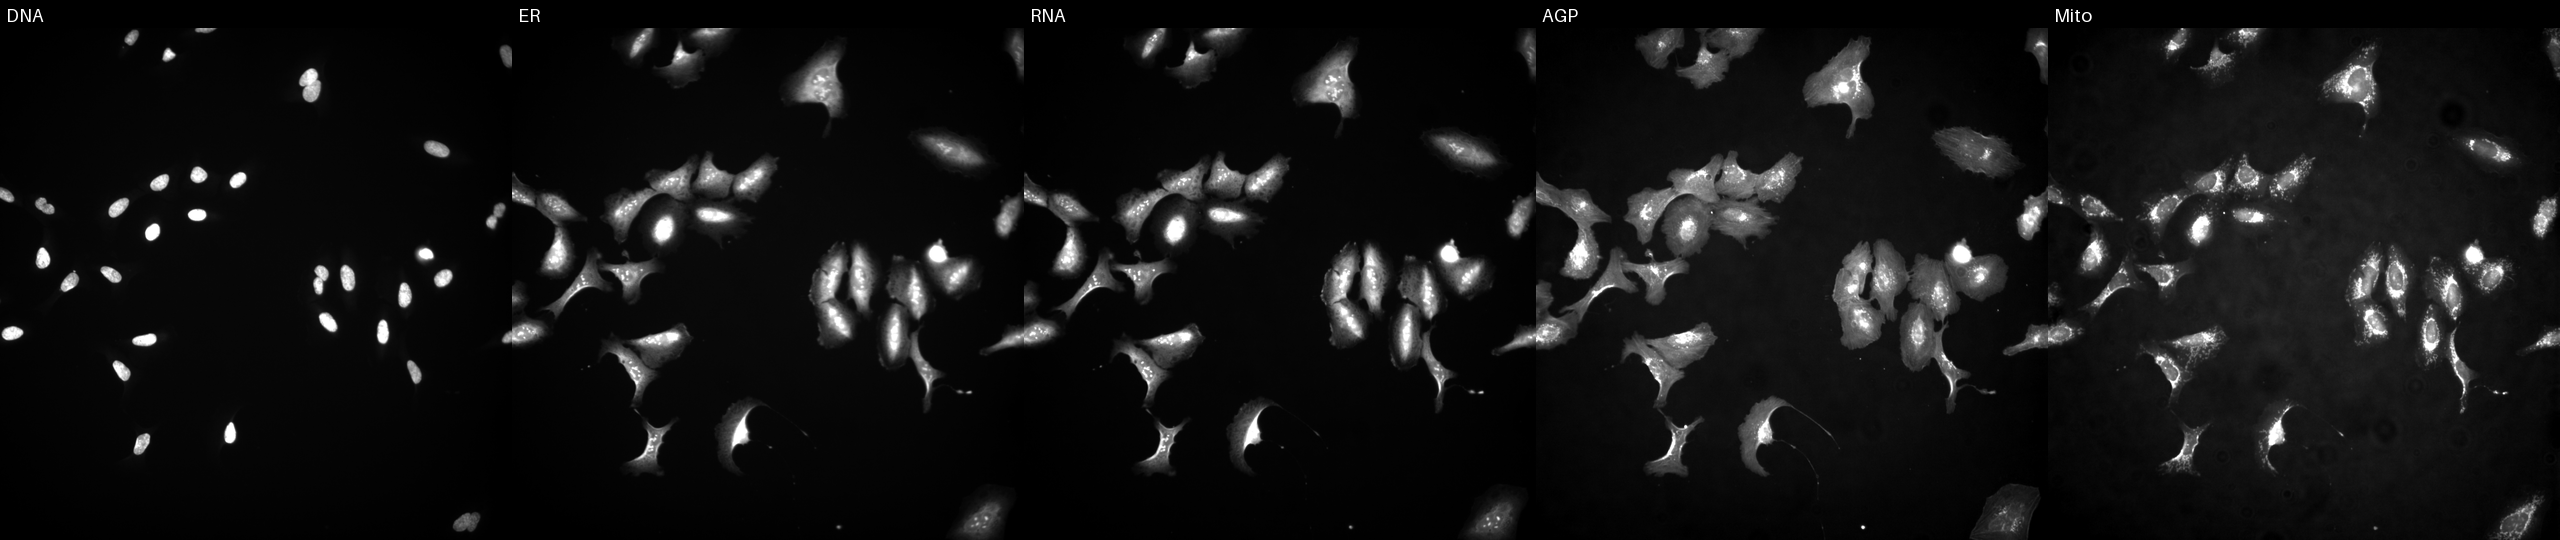
High-content fluorescence microscopy (Cell Painting). Cell line: U2OS. Perturbation: with ETV4 overexpressed (ORF) (JUMP id JCP2022_910075). The five panels, left to right, show DNA (nuclei); ER (endoplasmic reticulum); RNA (nucleoli and cytoplasmic RNA); AGP (actin cytoskeleton, Golgi, and plasma membrane); Mito (mitochondria).